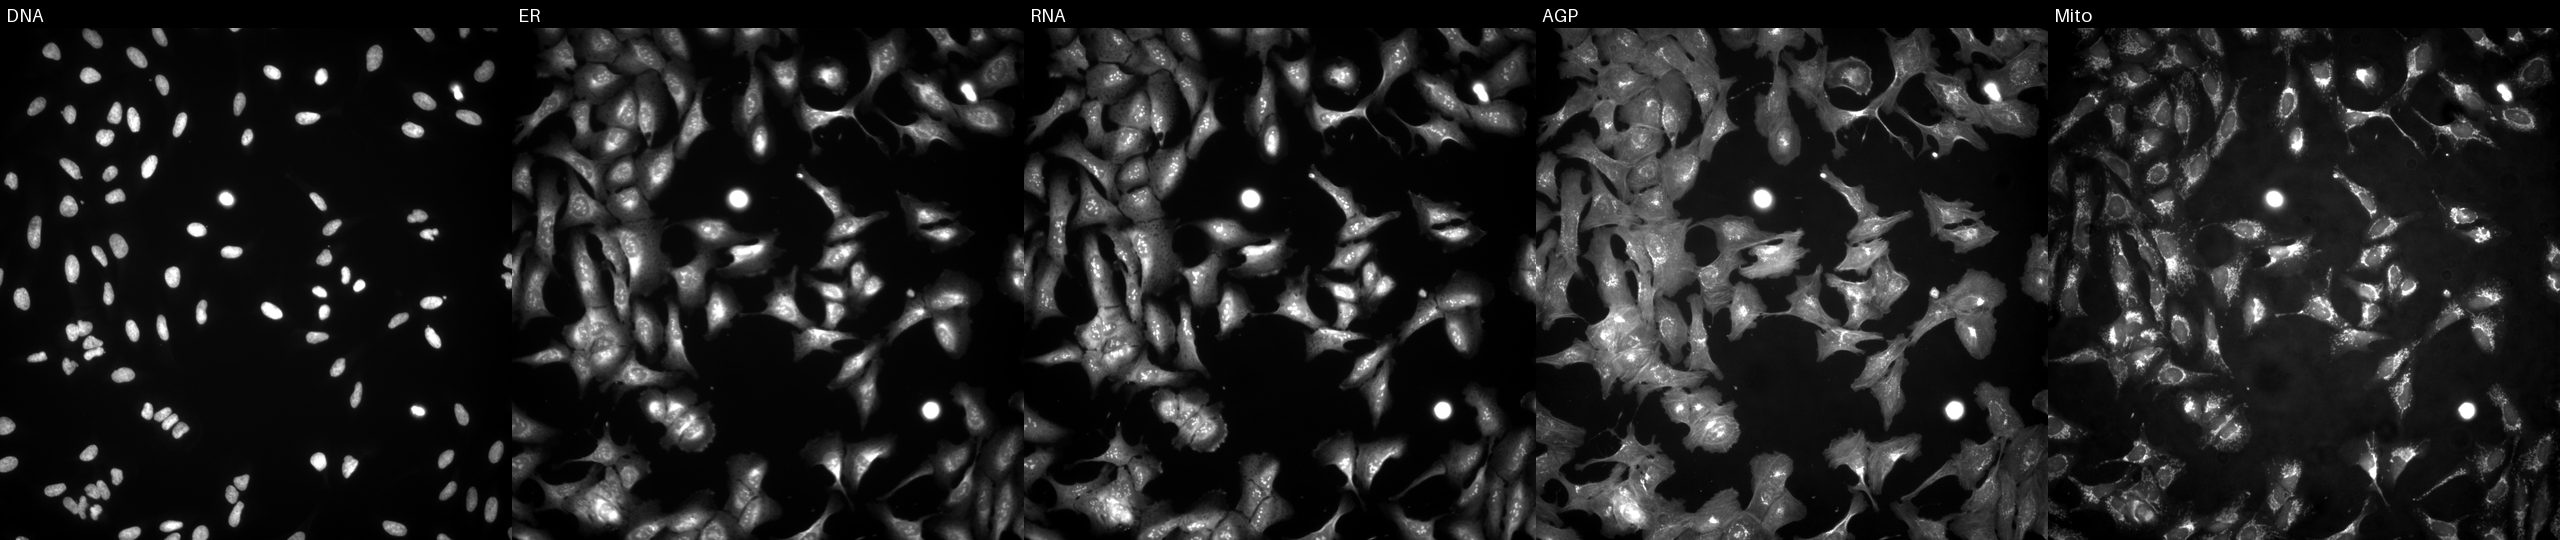
Five-channel Cell Painting image of U2OS cells with USP46 overexpressed (ORF) (JUMP id JCP2022_908290). From left to right: DNA (nuclei); ER (endoplasmic reticulum); RNA (nucleoli and cytoplasmic RNA); AGP (actin cytoskeleton, Golgi, and plasma membrane); Mito (mitochondria).